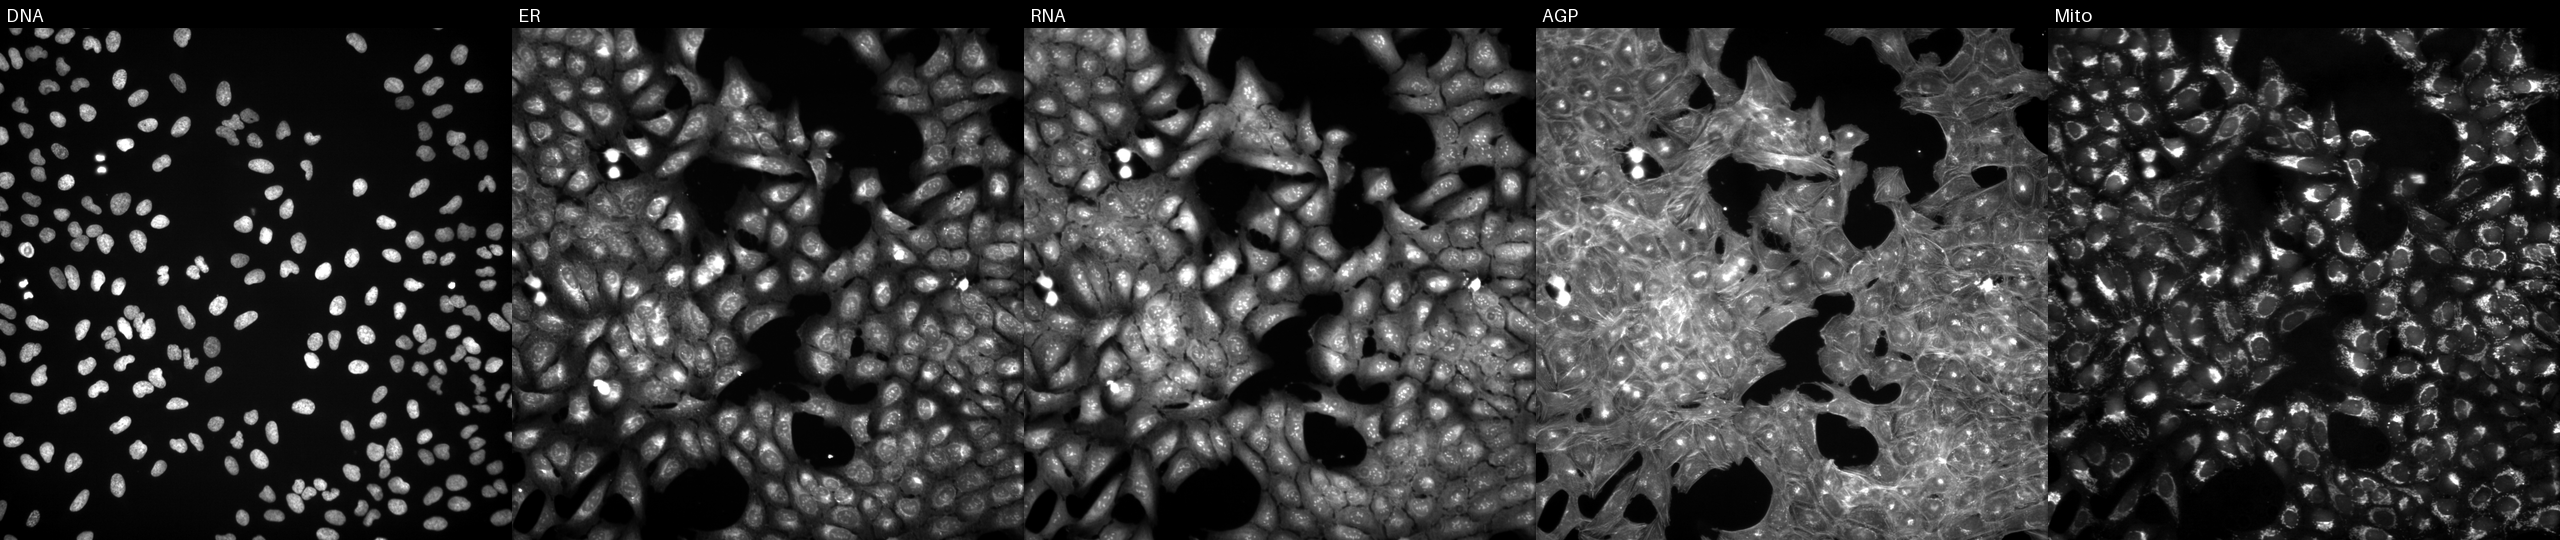
U2OS cells, Cell Painting assay, treated with DMSO vehicle only (negative control) (JUMP id JCP2022_033924). Channels (left→right): DNA, ER, RNA, AGP, and Mito. Each panel is percentile-stretched 16-bit fluorescence.